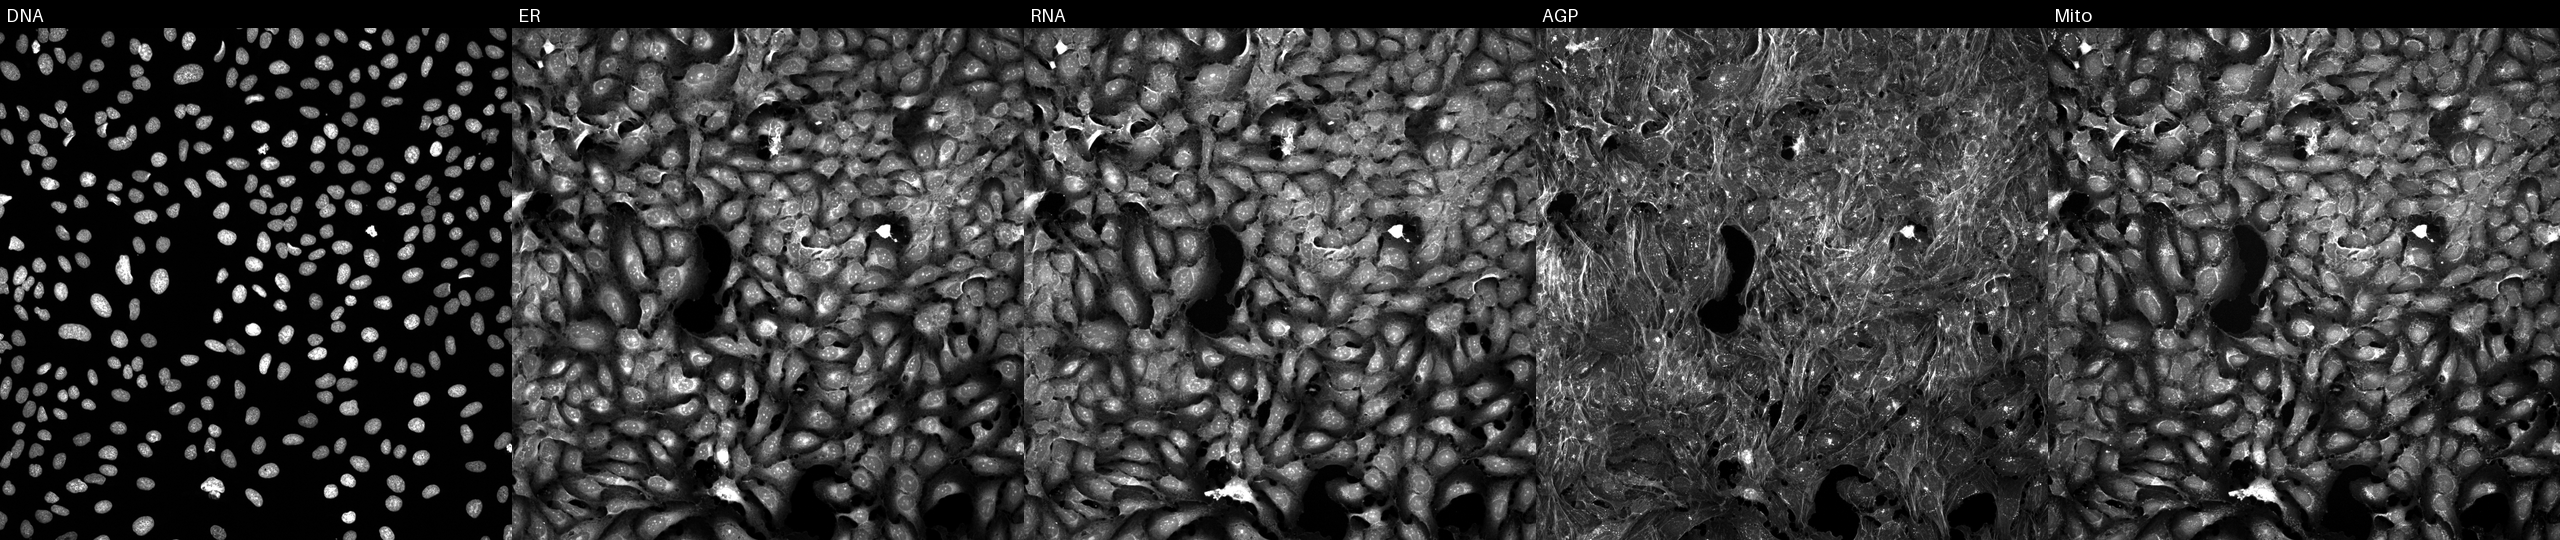
Channels (left→right): Hoechst 33342, concanavalin A, SYTO 14, phalloidin and WGA, MitoTracker. U2OS osteosarcoma cells exposed to the positive-control compound FK-866 (JUMP id JCP2022_046054). Cell Painting assay, JUMP-CP dataset.